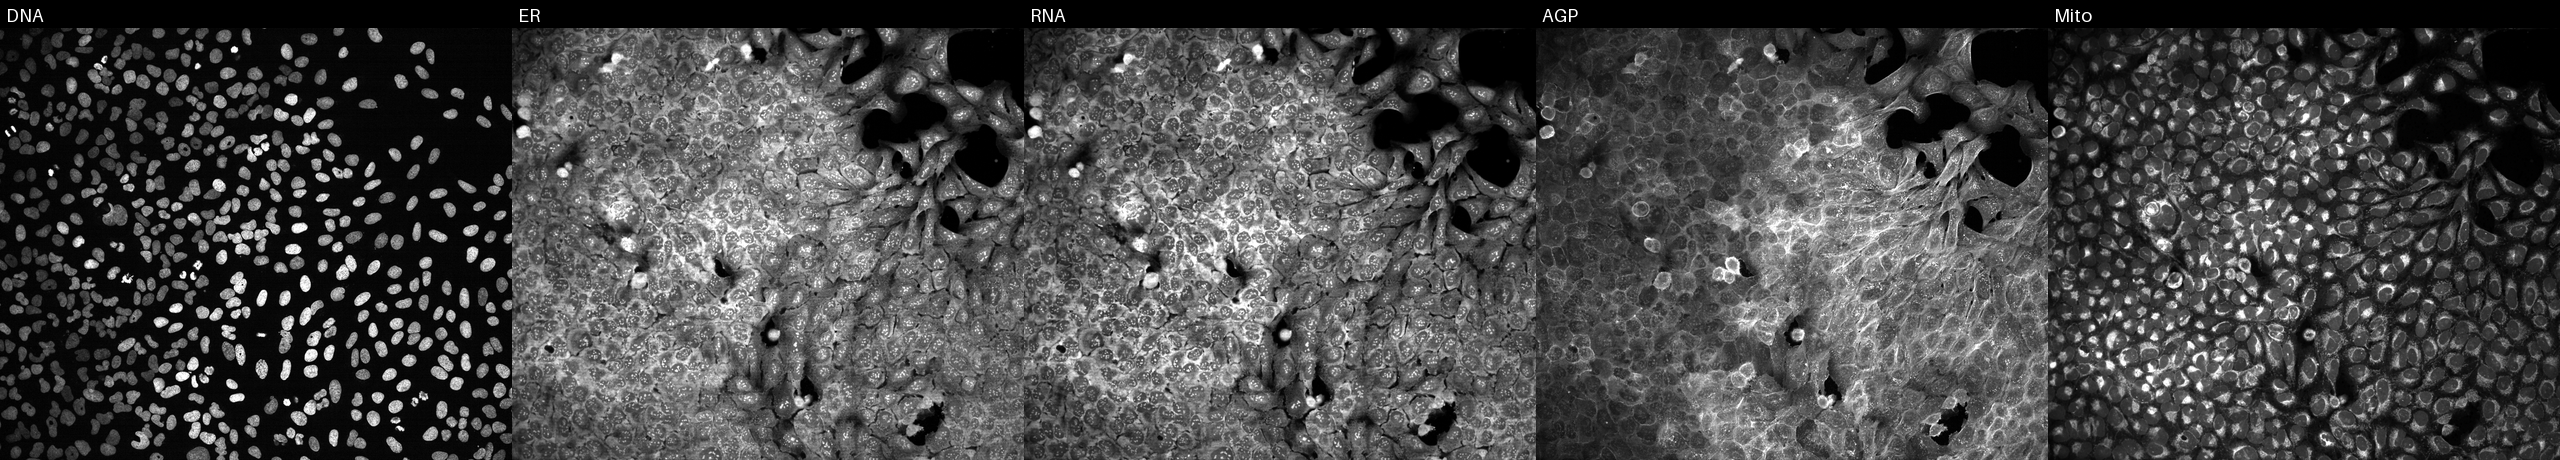
U2OS cells, Cell Painting assay, treated with DMSO vehicle only (negative control). Channels (left→right): Hoechst 33342, concanavalin A, SYTO 14, phalloidin and WGA, MitoTracker. Each panel is percentile-stretched 16-bit fluorescence.